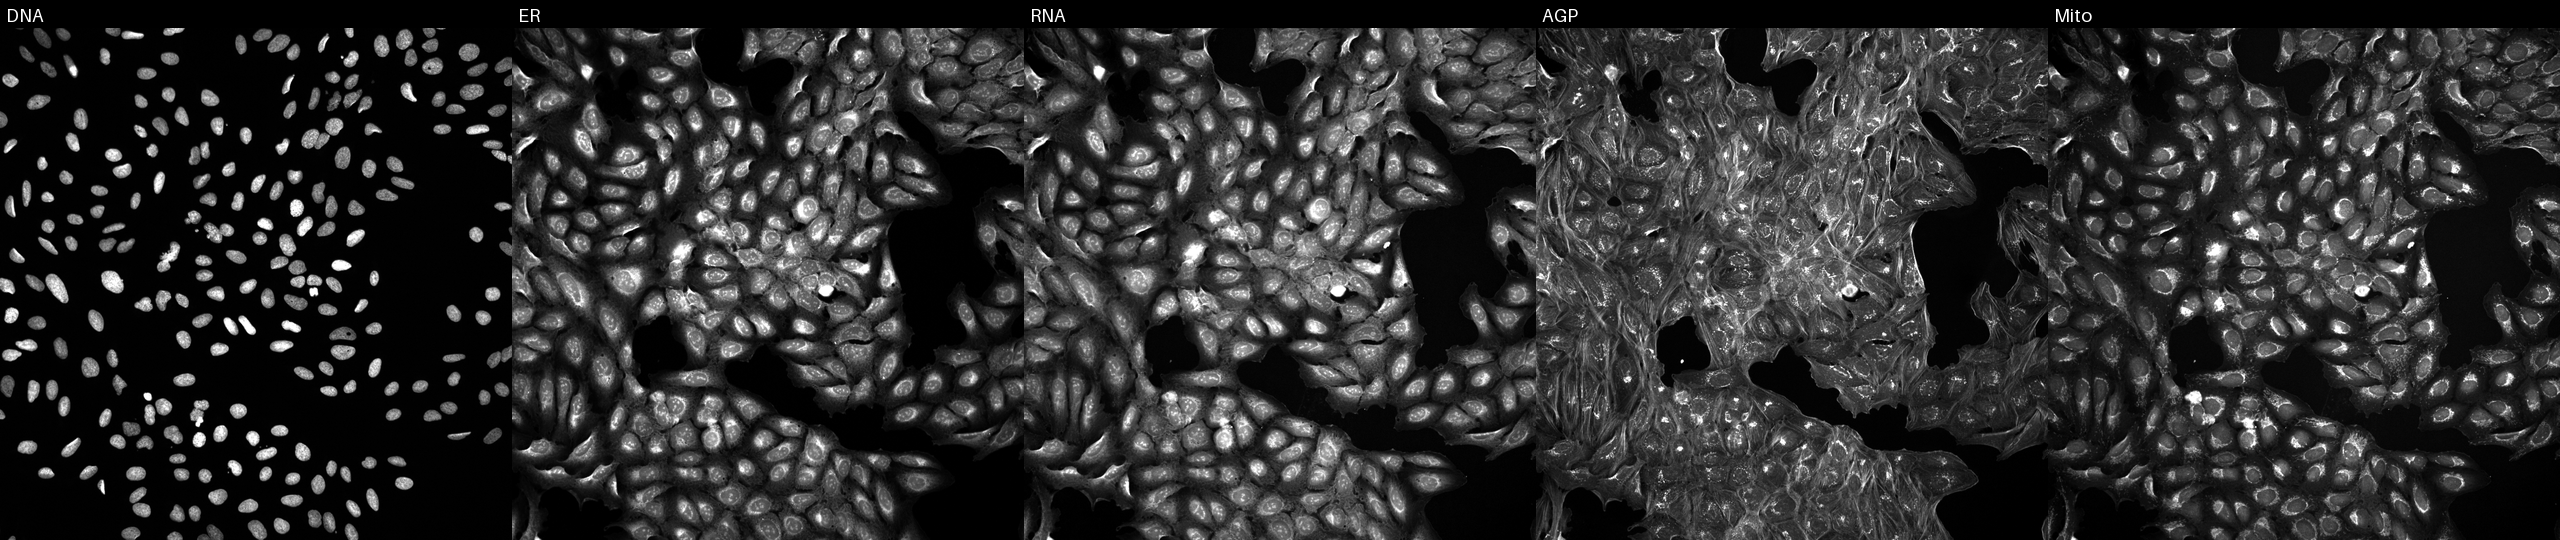
This image strip shows the five Cell Painting channels for a single field of U2OS cells exposed to a small-molecule compound (InChIKey UFJGFNHRMPMALC-UHFFFAOYSA-N). Panels show, left to right, Hoechst 33342, concanavalin A, SYTO 14, phalloidin and WGA, MitoTracker.